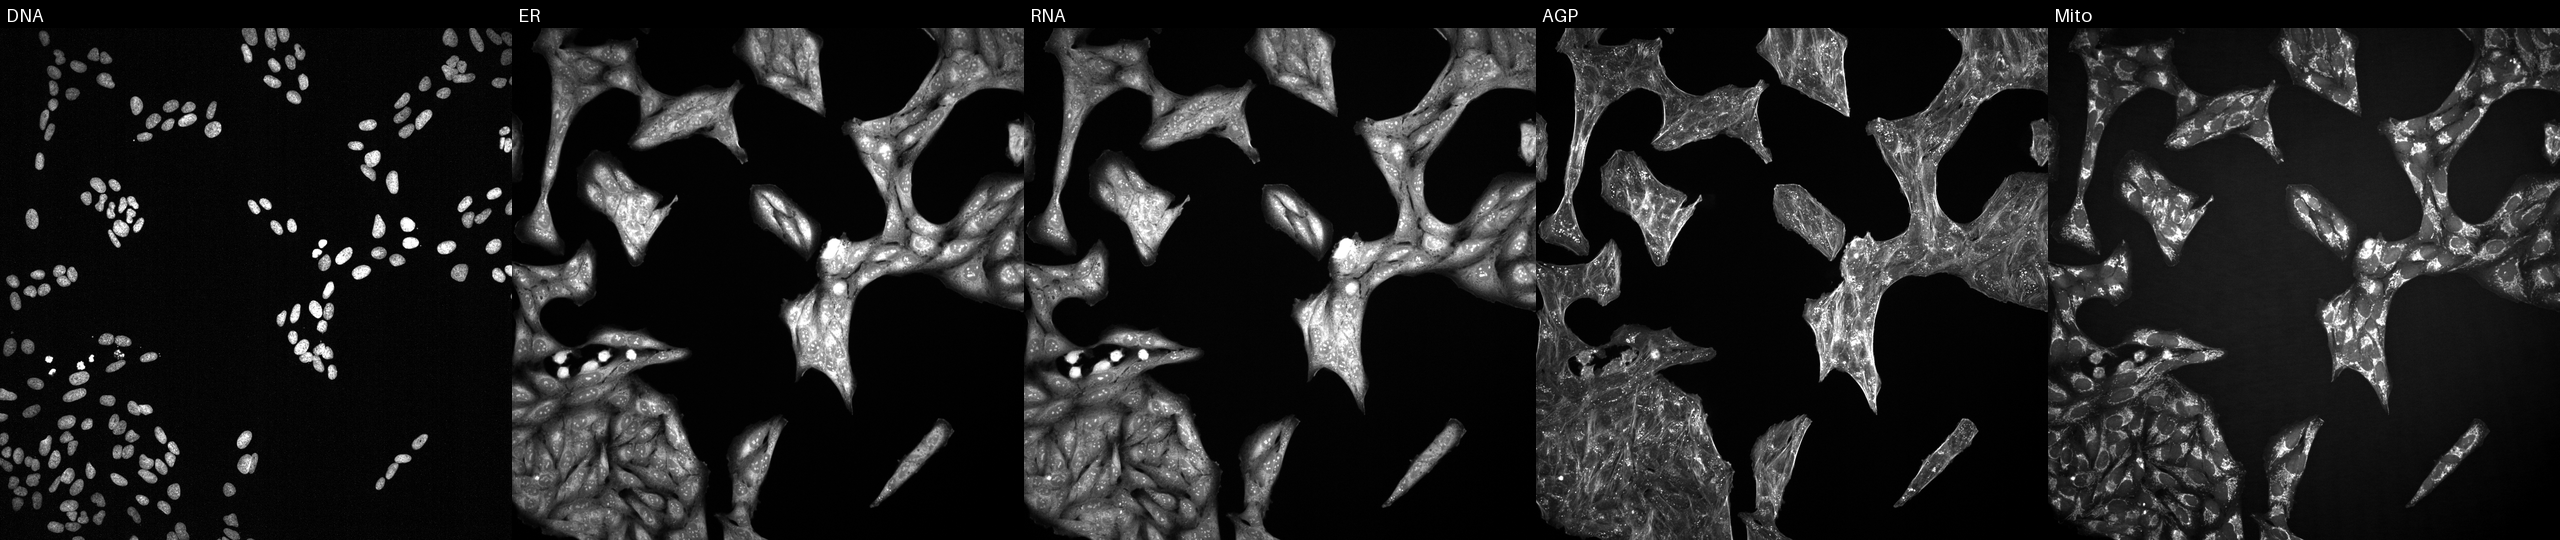
High-content fluorescence microscopy (Cell Painting). Cell line: U2OS. Perturbation: exposed to a small-molecule compound (InChIKey UXUQIRNFBFRPAC-UHFFFAOYSA-N). Channels (left→right): DNA, ER, RNA, AGP, and Mito.